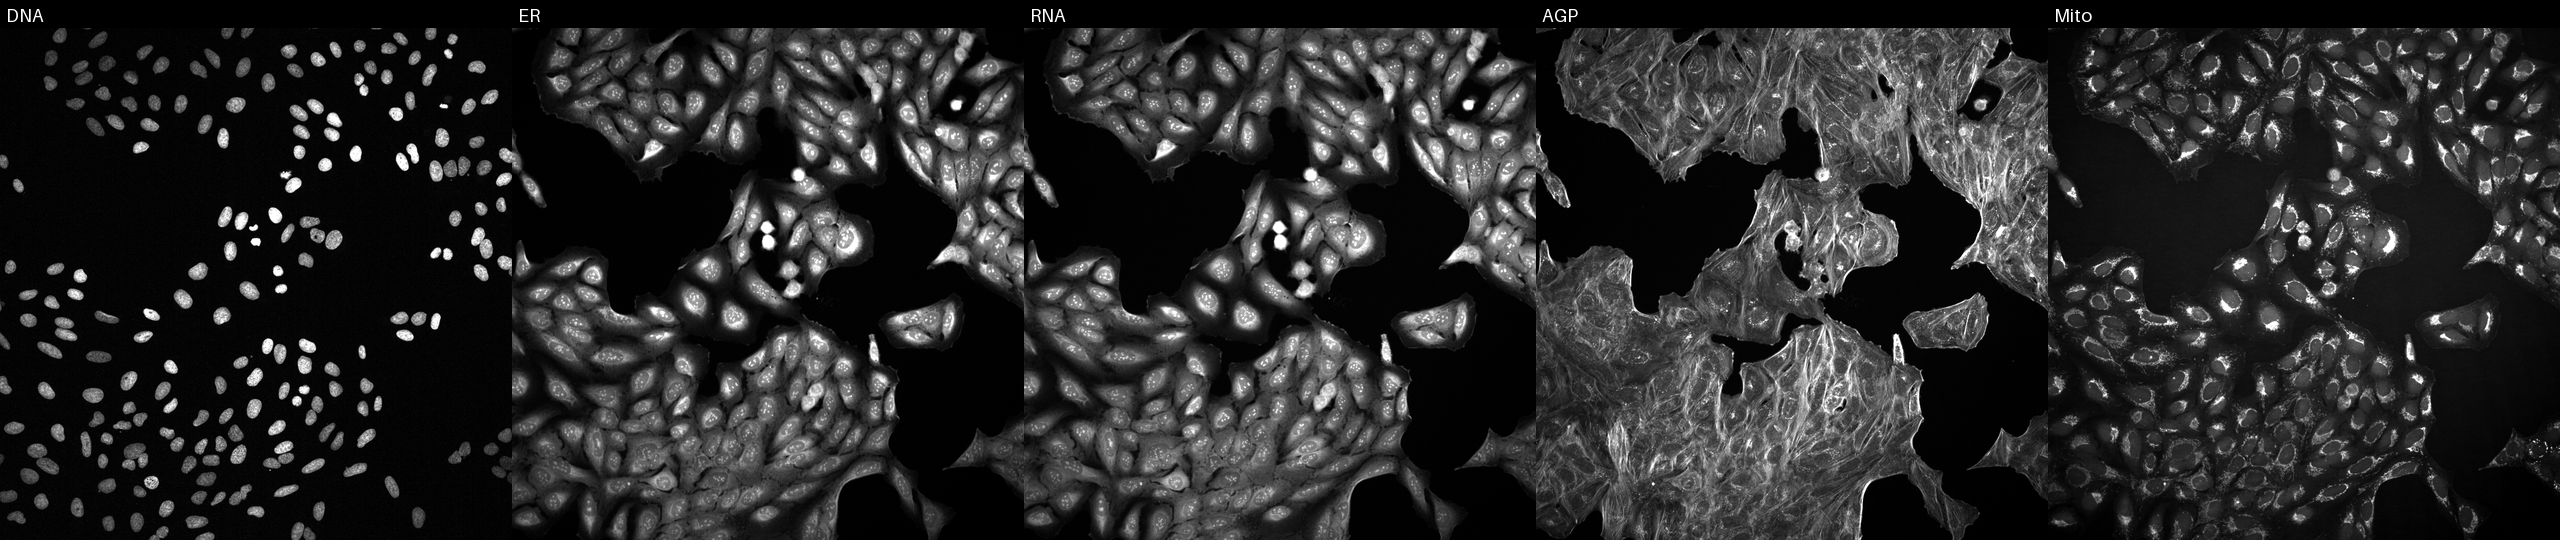
The five panels, left to right, show DNA (nuclei); ER (endoplasmic reticulum); RNA (nucleoli and cytoplasmic RNA); AGP (actin cytoskeleton, Golgi, and plasma membrane); Mito (mitochondria). U2OS osteosarcoma cells perturbed with a small-molecule compound (InChIKey CLPSAAPUJUVQPP-UHFFFAOYSA-N) (JUMP id JCP2022_011923). Cell Painting assay, JUMP-CP dataset. Source 2, plate 1053601763, well K16.